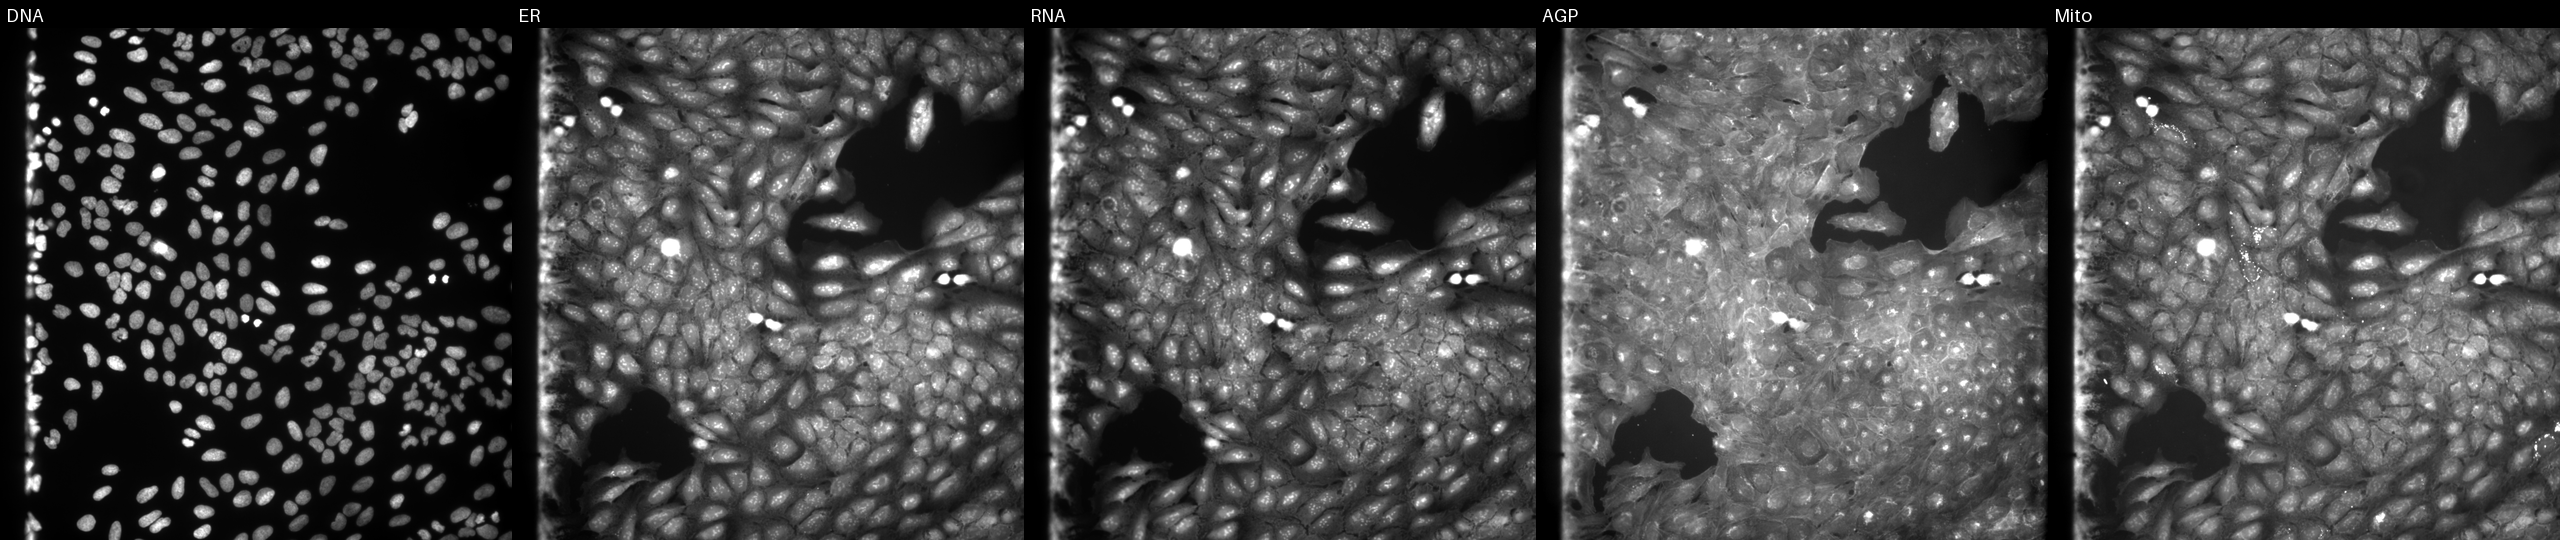
From left to right: Hoechst 33342, concanavalin A, SYTO 14, phalloidin and WGA, MitoTracker. U2OS osteosarcoma cells perturbed with a small-molecule compound (JUMP id JCP2022_082313). Cell Painting assay, JUMP-CP dataset.